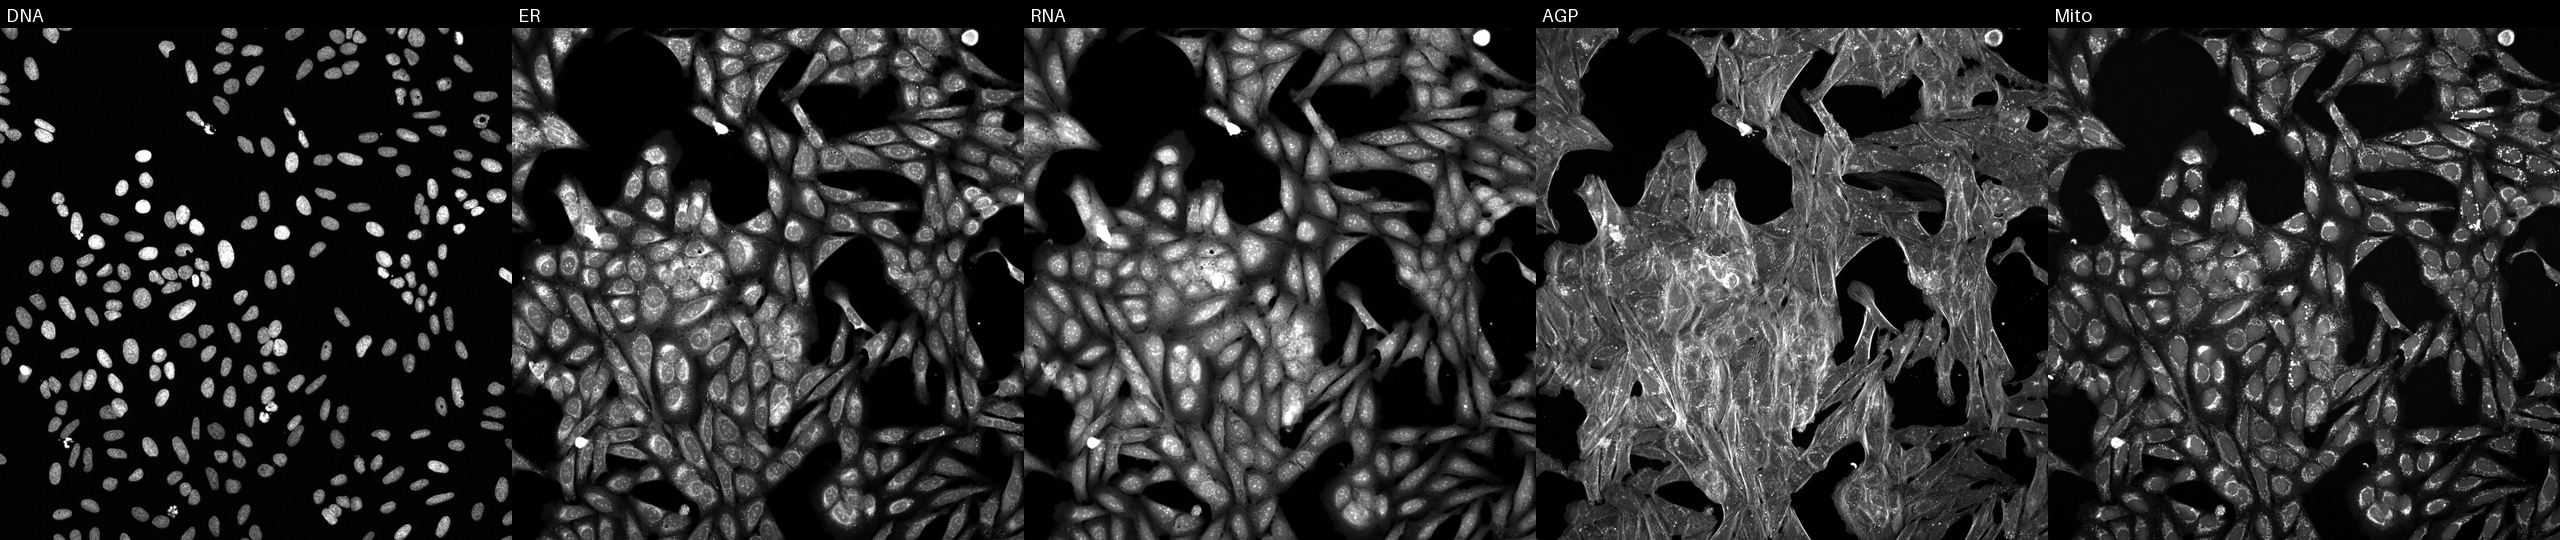
This image strip shows the five Cell Painting channels for a single field of U2OS cells treated with a small-molecule compound (JUMP id JCP2022_000794). The five panels, left to right, show DNA (nuclei); ER (endoplasmic reticulum); RNA (nucleoli and cytoplasmic RNA); AGP (actin cytoskeleton, Golgi, and plasma membrane); Mito (mitochondria).